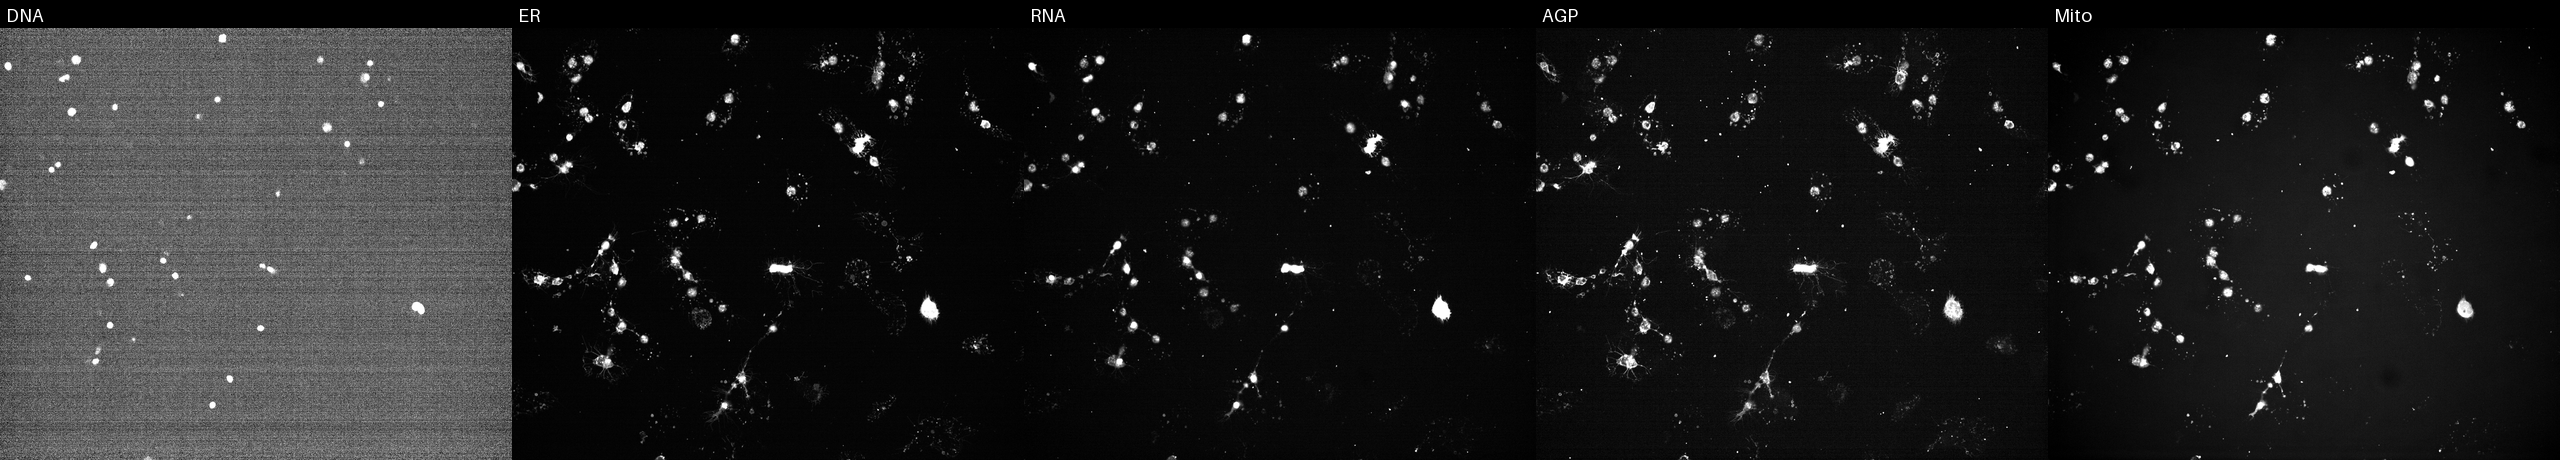
High-content fluorescence microscopy (Cell Painting). Cell line: U2OS. Perturbation: exposed to a small-molecule compound (InChIKey IAYGCINLNONXHY-UHFFFAOYSA-N) [SMILES: NC(=O)Nc1cc(-c2cccc(F)c2)sc1C(=O)NC1CCCNC1] (JUMP id JCP2022_033914). The five panels, left to right, show DNA, ER, RNA, AGP, and Mito. Source 7, plate CP1-SC1-25, well D11.